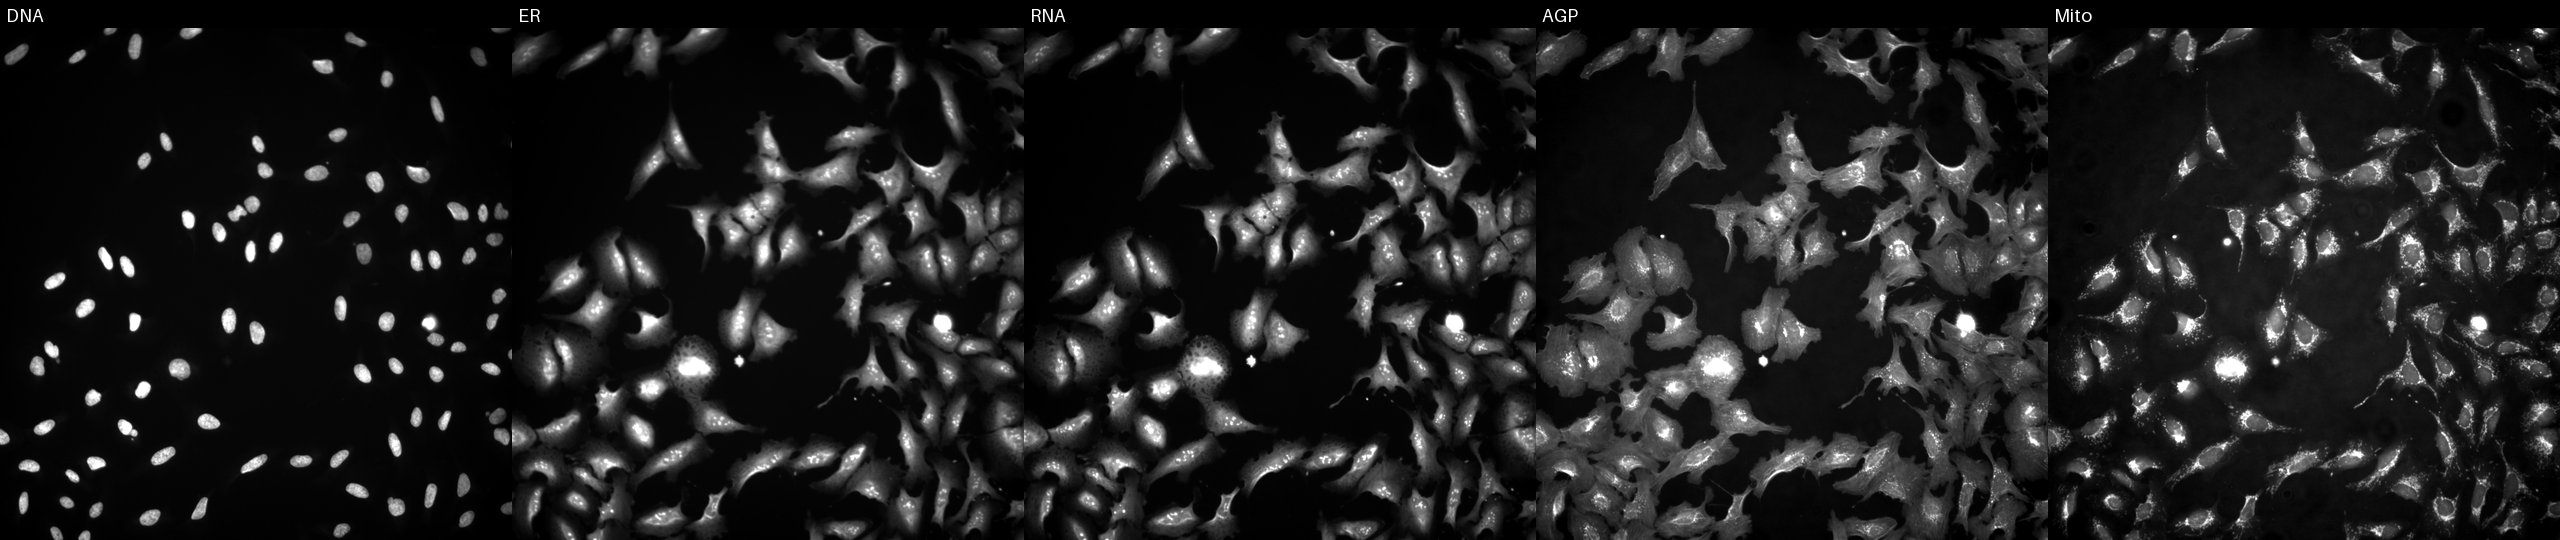
JUMP Cell Painting — ORF plate. U2OS cells transduced with an ORF construct for FOSL2. From left to right: Hoechst 33342, concanavalin A, SYTO 14, phalloidin and WGA, MitoTracker.